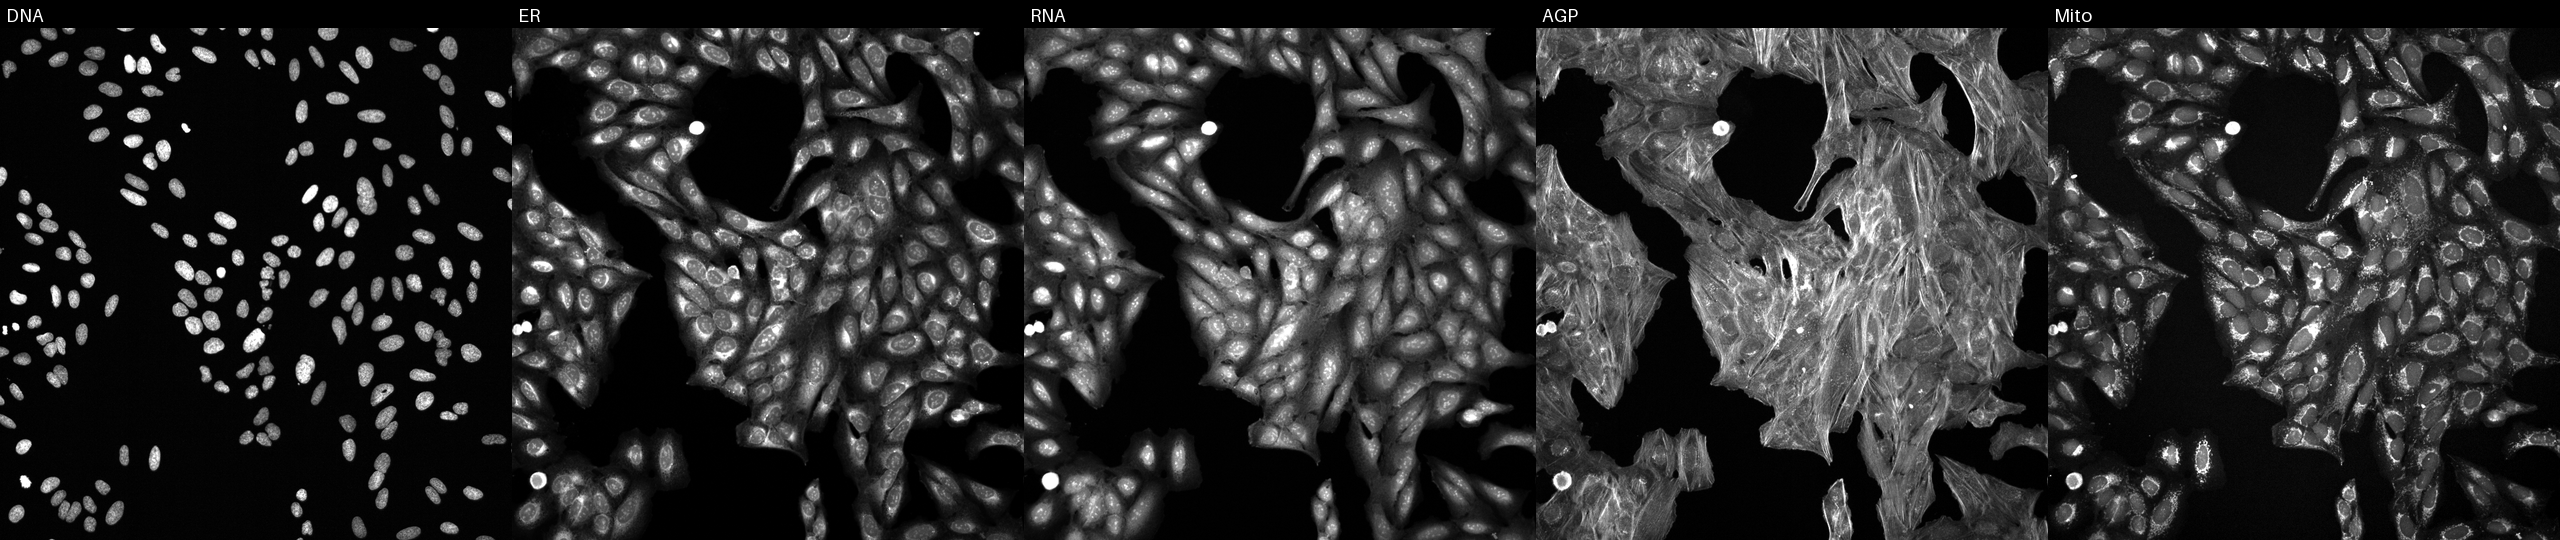
From left to right: DNA (nuclei); ER (endoplasmic reticulum); RNA (nucleoli and cytoplasmic RNA); AGP (actin cytoskeleton, Golgi, and plasma membrane); Mito (mitochondria). U2OS osteosarcoma cells exposed to a small-molecule compound (InChIKey QESQGTFWEQMCMH-UHFFFAOYSA-N) [SMILES: O=C(CSc1nc2c(c(=O)n1-c1ccccc1)SCC2)N=c1ccc(-c2ccccc2)c[nH]1] (JUMP id JCP2022_072945). Cell Painting assay, JUMP-CP dataset. Source 6, plate 110000293093, well K21.